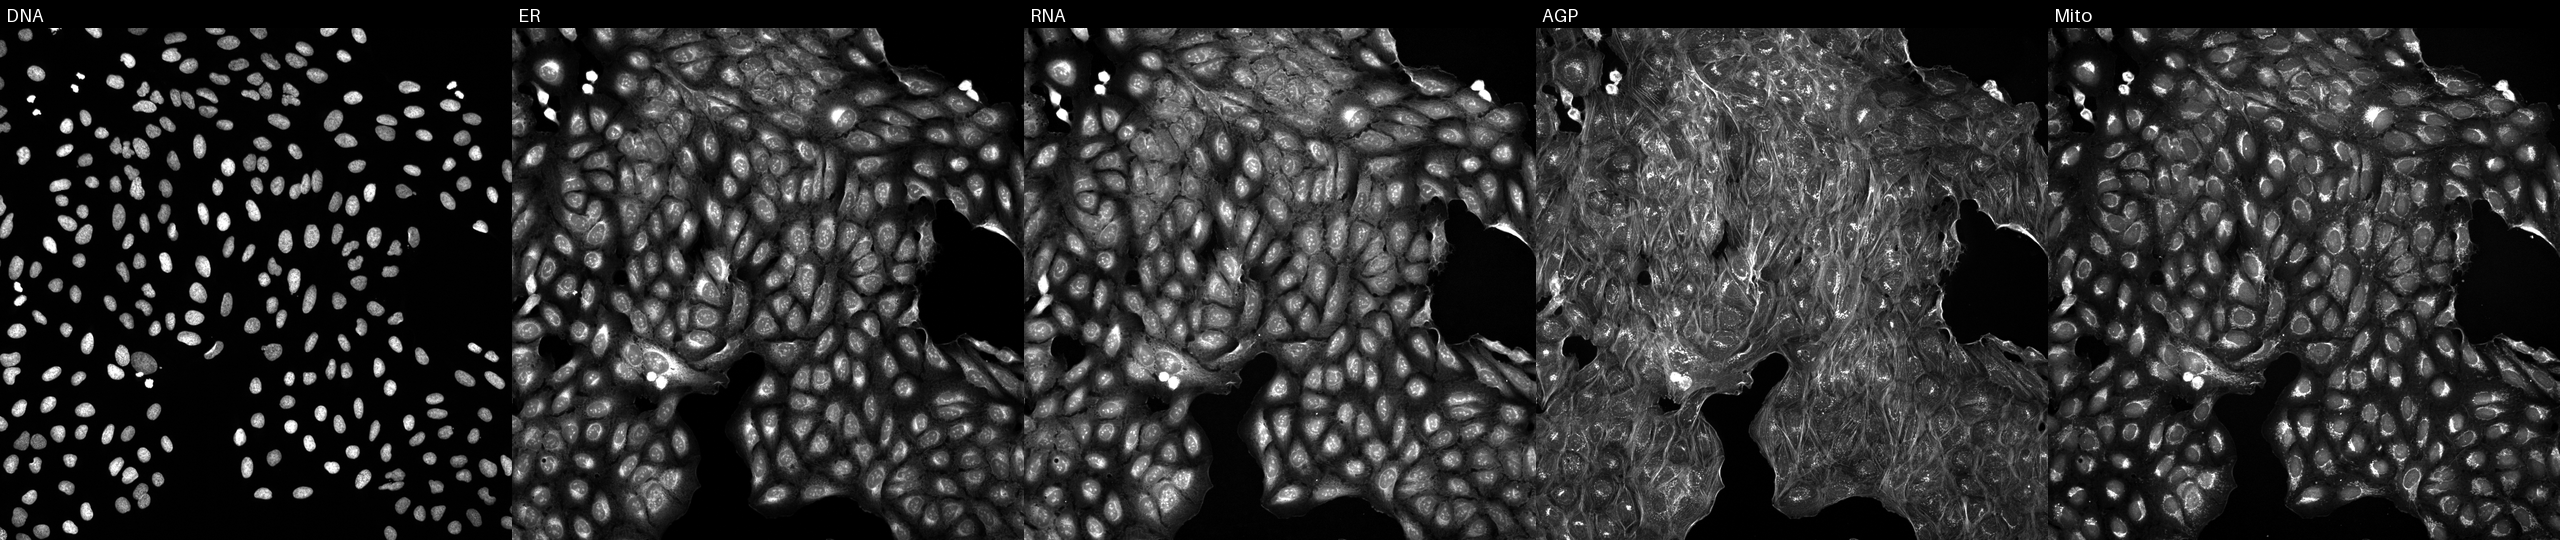
U2OS cells, Cell Painting assay, perturbed with a small-molecule compound (InChIKey HSTZMXCBWJGKHG-UHFFFAOYSA-N) (JUMP id JCP2022_032353). From left to right: DNA, ER, RNA, AGP, and Mito. Each panel is percentile-stretched 16-bit fluorescence.